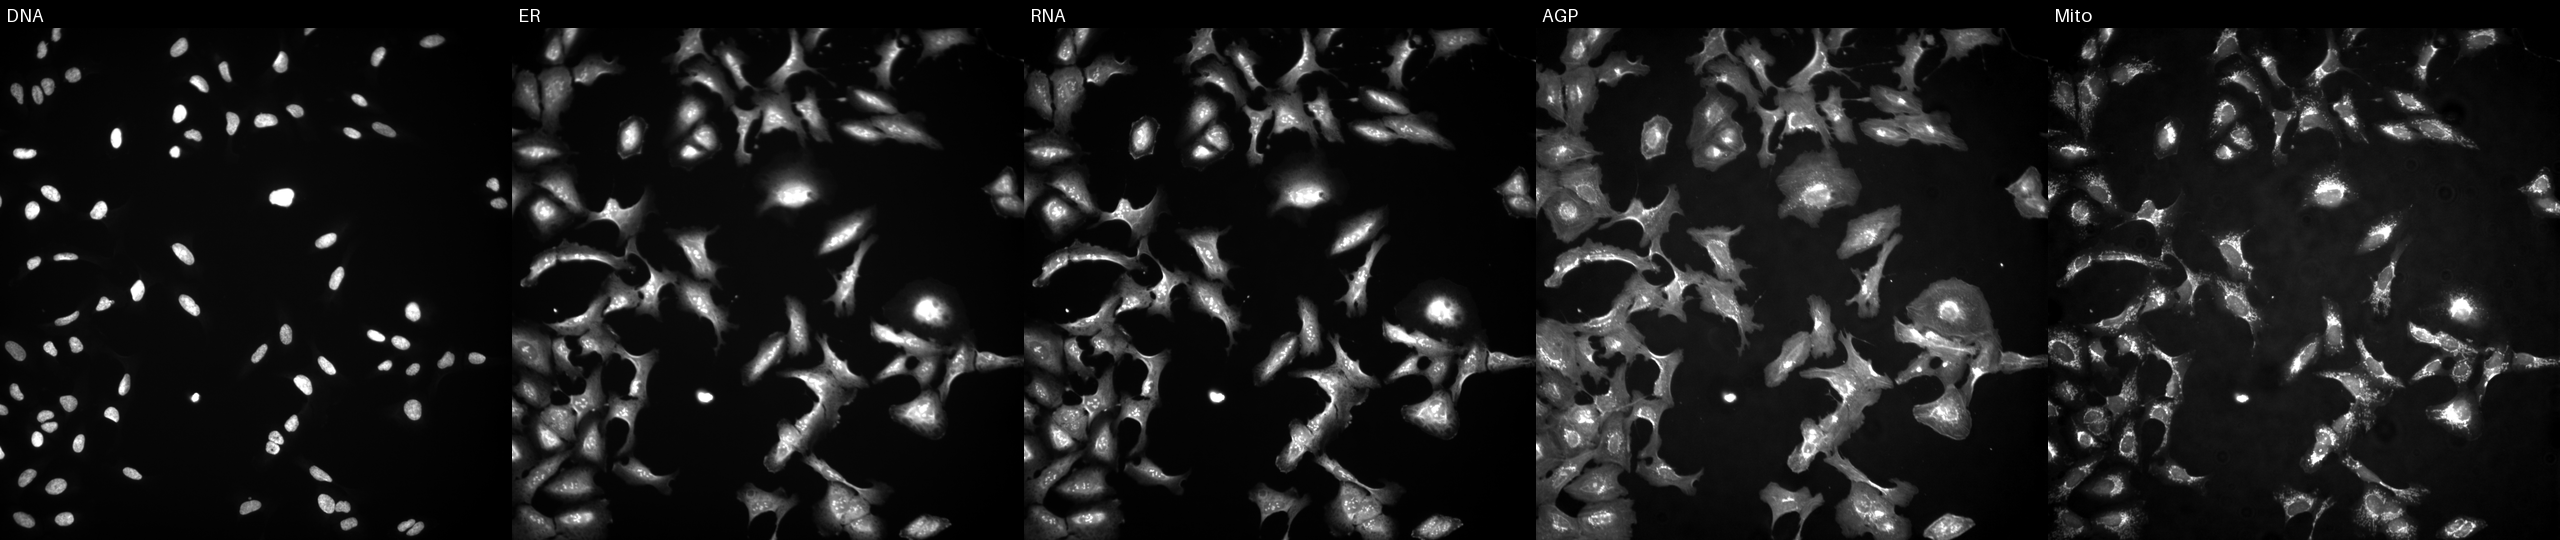
JUMP Cell Painting — ORF plate. U2OS cells in an empty control well (no perturbation) (JUMP id JCP2022_999999). Channels (left→right): Hoechst 33342, concanavalin A, SYTO 14, phalloidin and WGA, MitoTracker. Source 4, plate BR00117035, well E12.